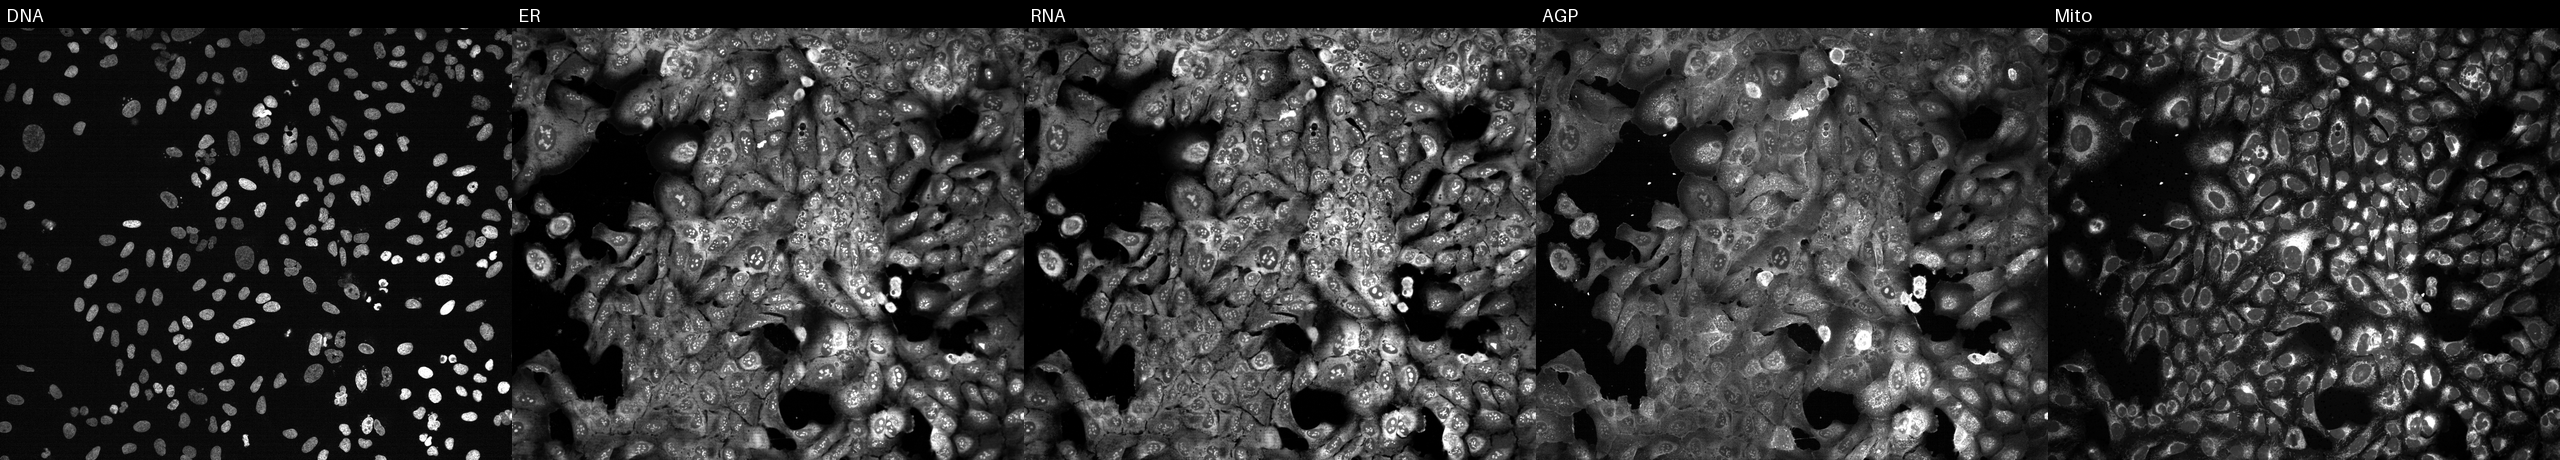
Five-channel Cell Painting image of U2OS cells CRISPR-edited to disrupt TUBA8. The five panels, left to right, show DNA, ER, RNA, AGP, and Mito. Source 13, plate CP-CC9-R4-03, well F03.